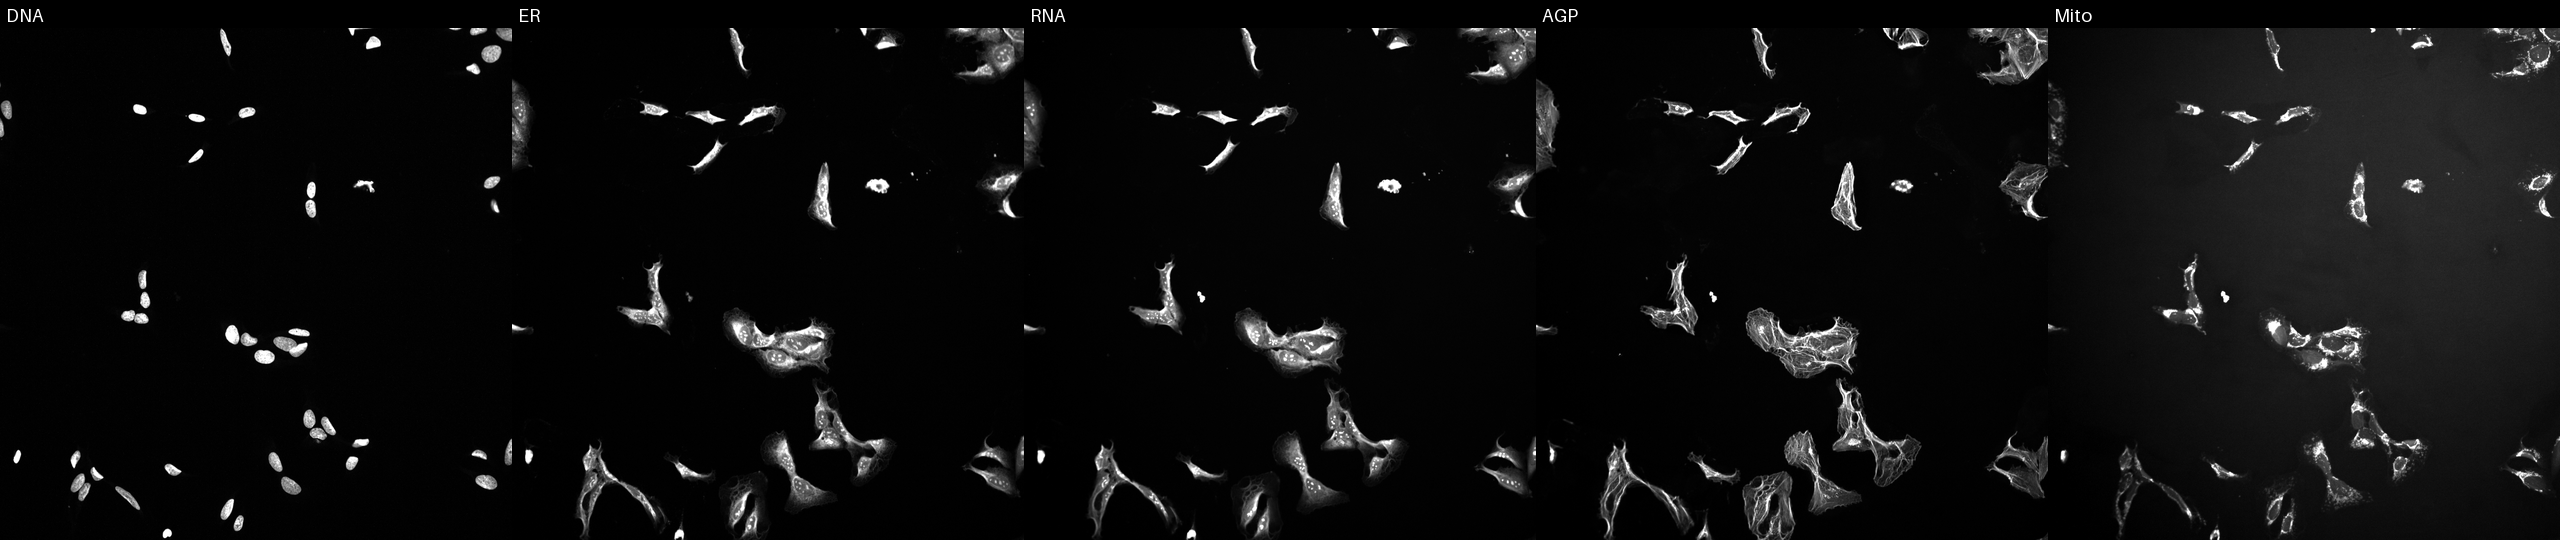
Five-channel Cell Painting image of U2OS cells treated with a small-molecule compound (InChIKey WYWHKKSPHMUBEB-UHFFFAOYSA-N). From left to right: DNA, ER, RNA, AGP, and Mito. Source 10, plate Dest210726-160150, well H15.